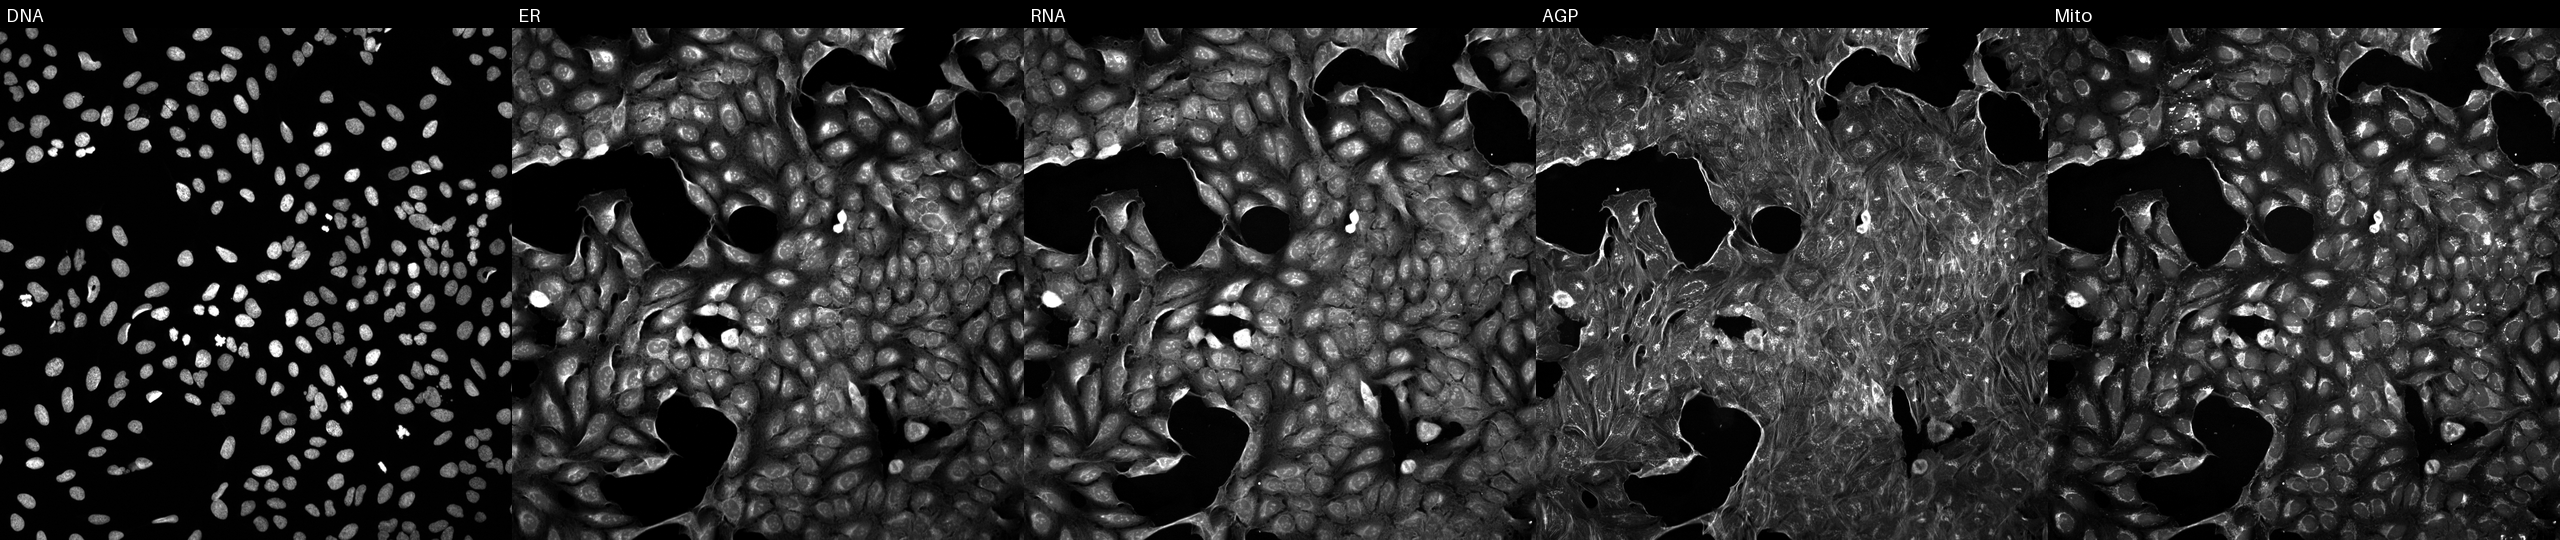
JUMP Cell Painting — TARGET2 plate. U2OS cells treated with DMSO vehicle only (negative control) (JUMP id JCP2022_033924). The five panels, left to right, show DNA, ER, RNA, AGP, and Mito.